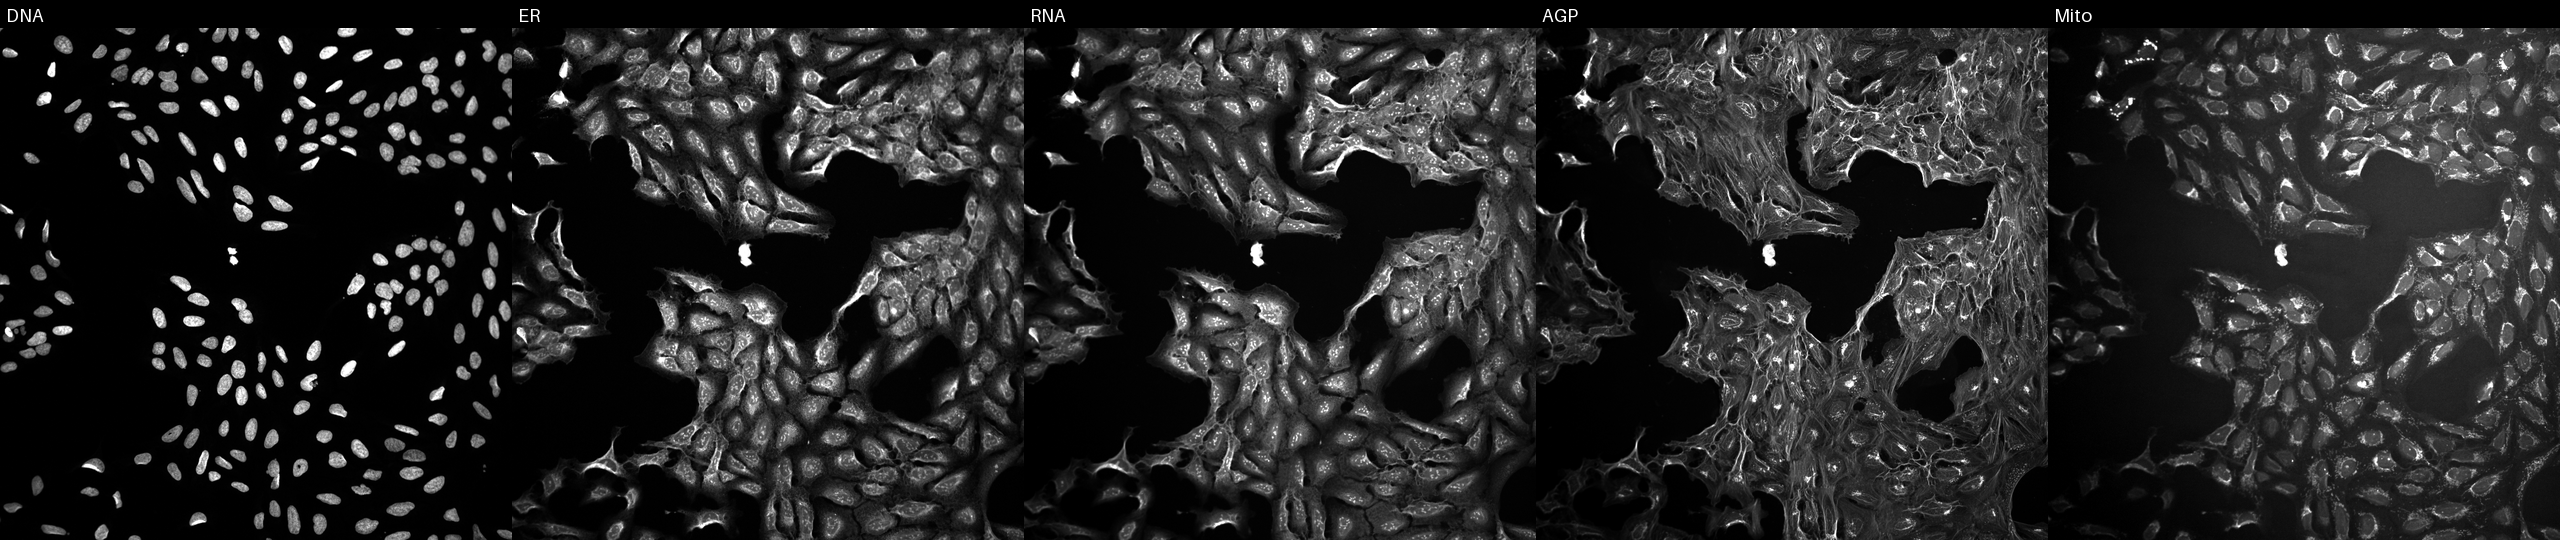
U2OS cells, Cell Painting assay, treated with DMSO vehicle only (negative control) (JUMP id JCP2022_033924). Panels show, left to right, Hoechst 33342, concanavalin A, SYTO 14, phalloidin and WGA, MitoTracker. Each panel is percentile-stretched 16-bit fluorescence.